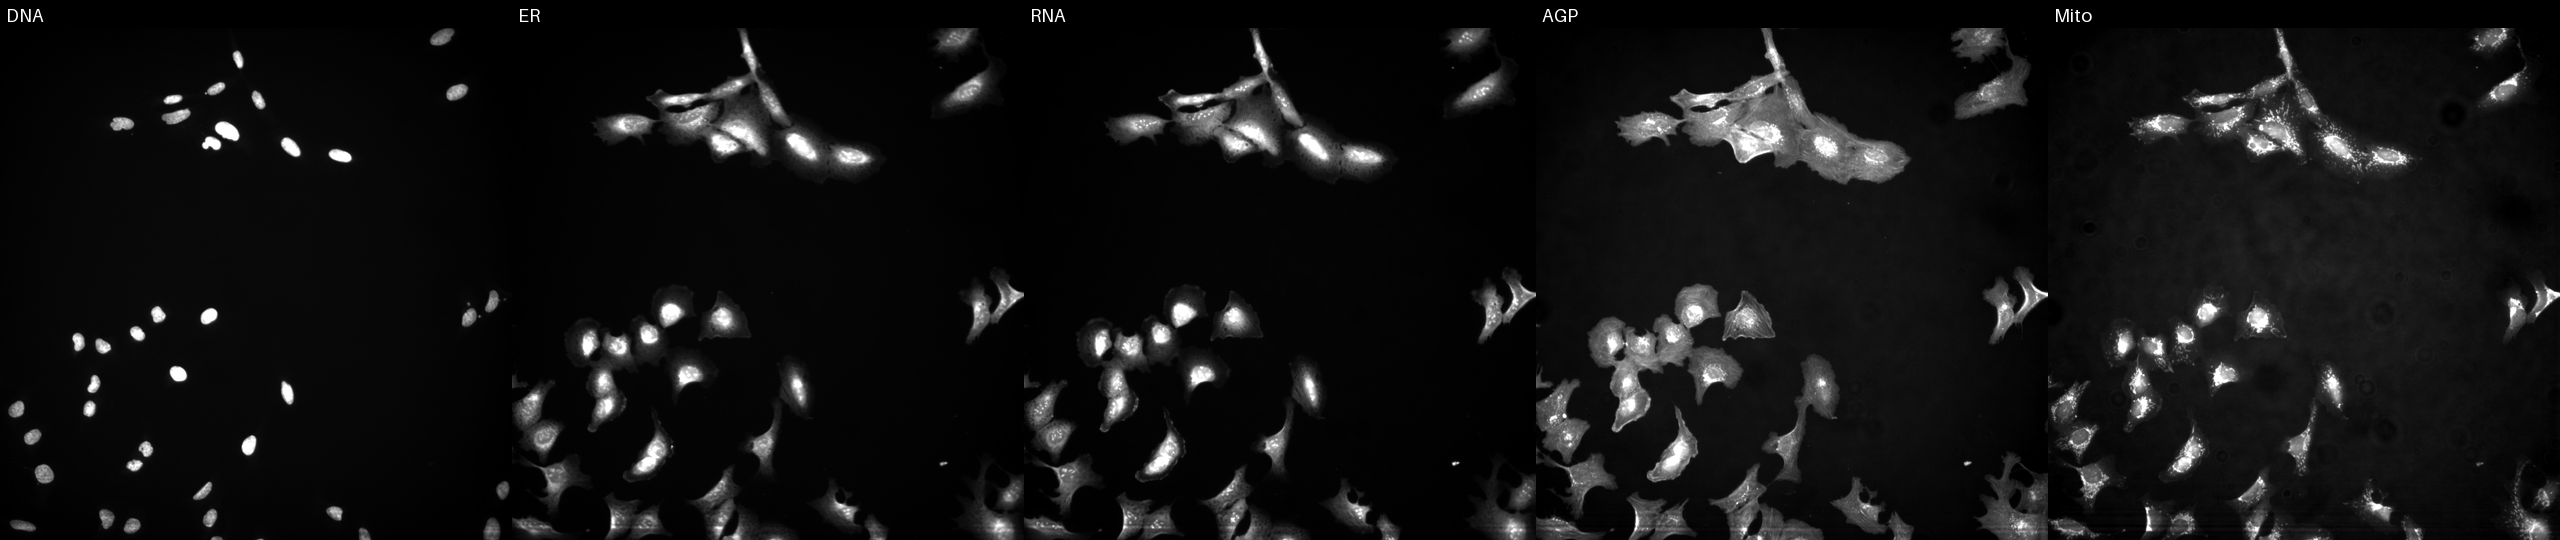
This image strip shows the five Cell Painting channels for a single field of U2OS cells transduced with an ORF construct for BUB1B (JUMP id JCP2022_913589). The five panels, left to right, show DNA (nuclei); ER (endoplasmic reticulum); RNA (nucleoli and cytoplasmic RNA); AGP (actin cytoskeleton, Golgi, and plasma membrane); Mito (mitochondria). Source 4, plate BR00123945, well P13.